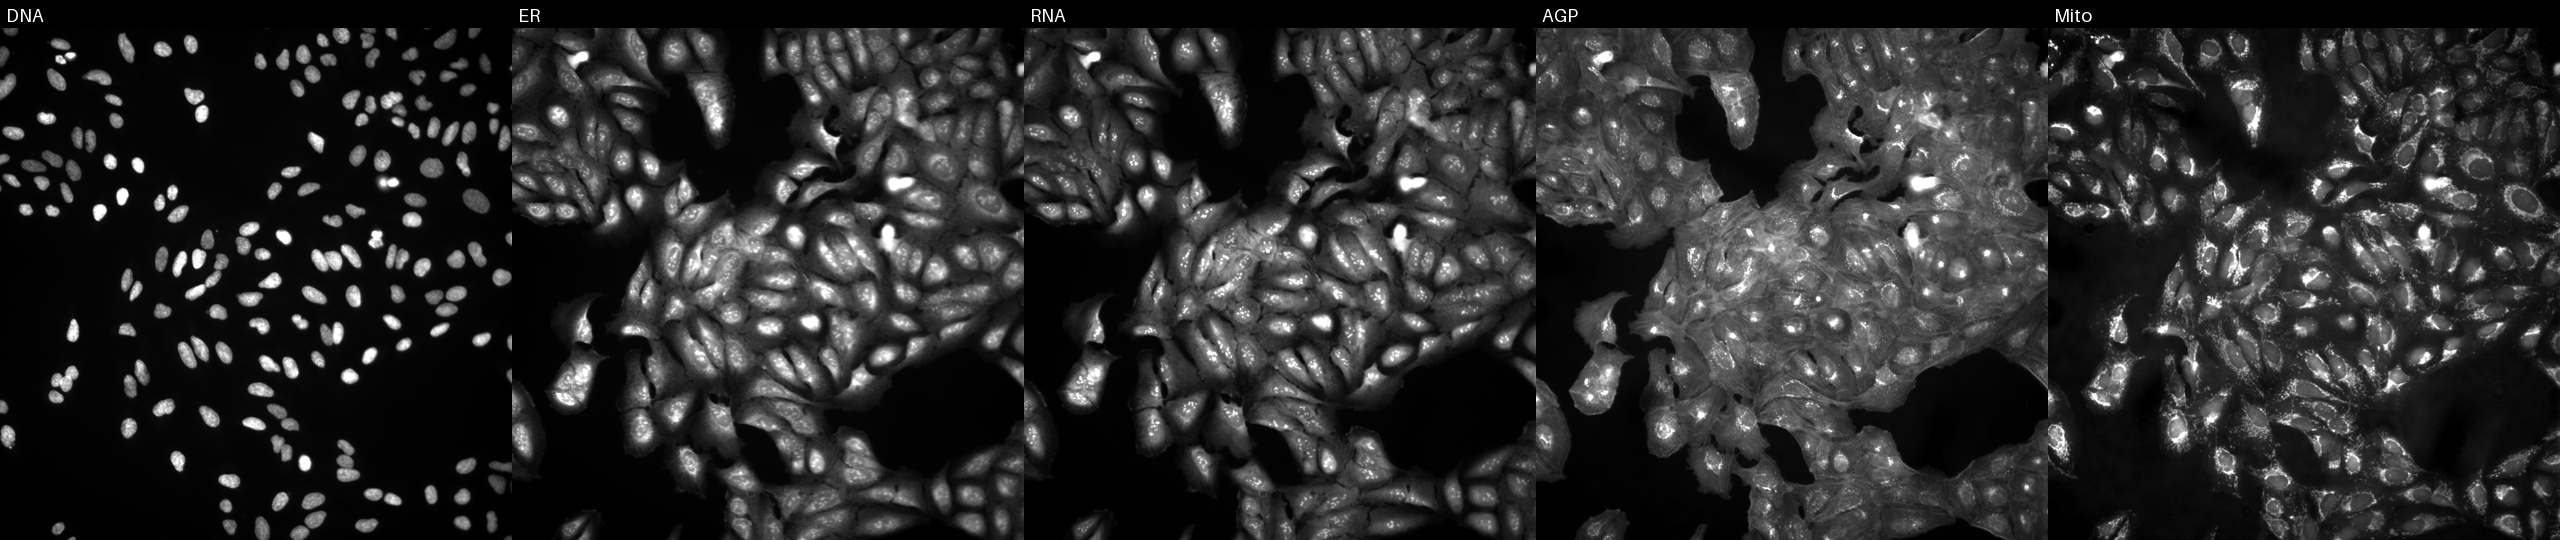
Channels (left→right): DNA (nuclei); ER (endoplasmic reticulum); RNA (nucleoli and cytoplasmic RNA); AGP (actin cytoskeleton, Golgi, and plasma membrane); Mito (mitochondria). U2OS osteosarcoma cells in an empty control well (no perturbation). Cell Painting assay, JUMP-CP dataset.